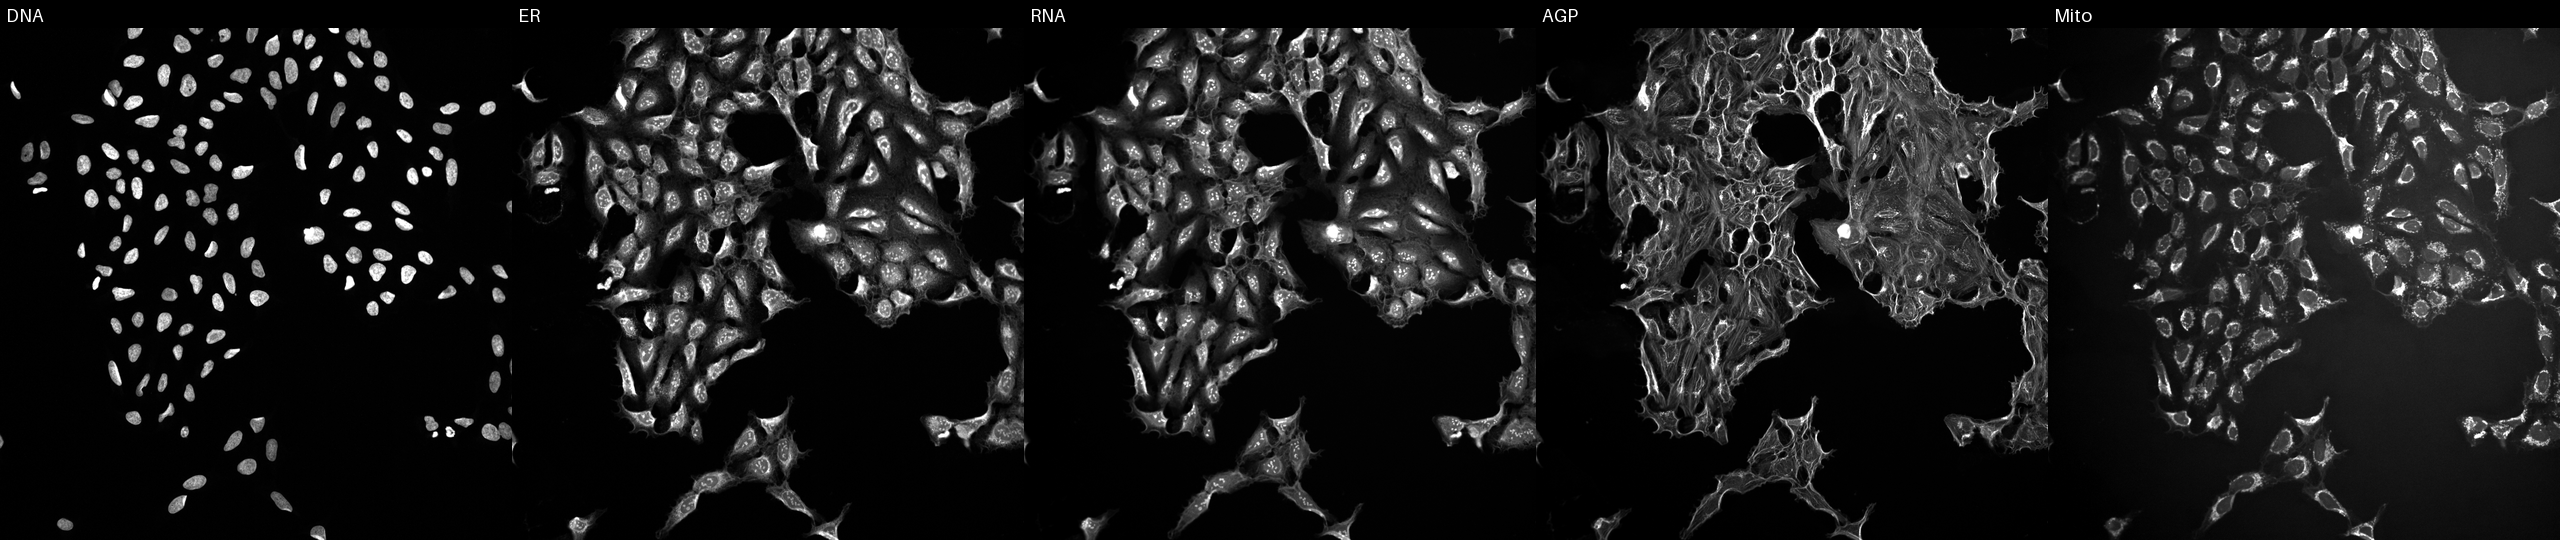
High-content fluorescence microscopy (Cell Painting). Cell line: U2OS. Perturbation: exposed to a small-molecule compound. From left to right: DNA (nuclei); ER (endoplasmic reticulum); RNA (nucleoli and cytoplasmic RNA); AGP (actin cytoskeleton, Golgi, and plasma membrane); Mito (mitochondria).